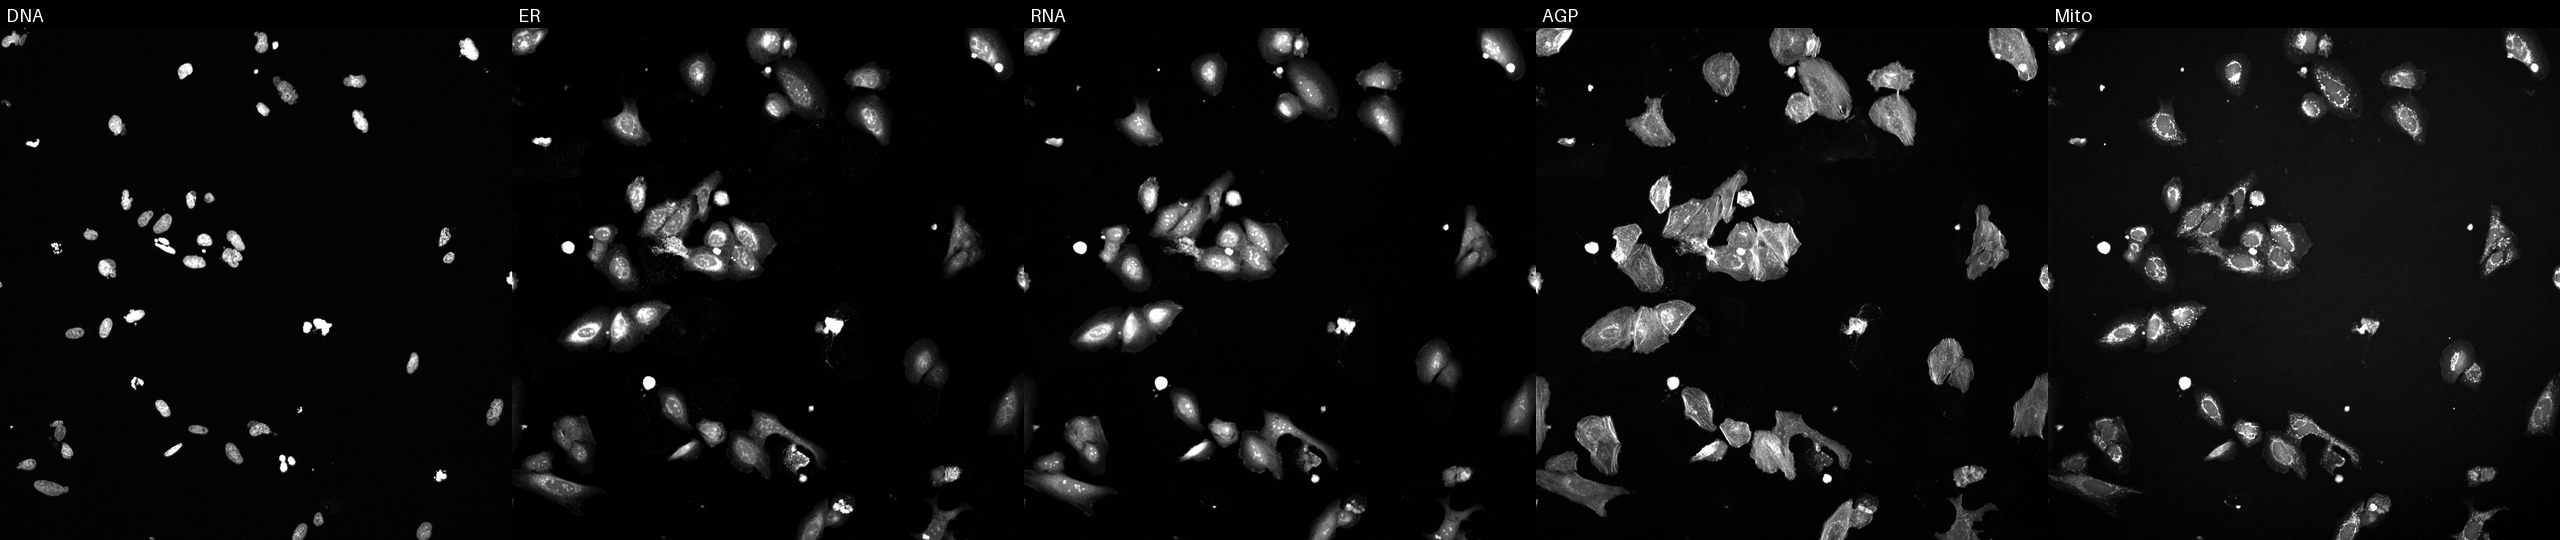
U2OS cells, Cell Painting assay, perturbed with a small-molecule compound [SMILES: Cc1nn(CC(C)C)c(Cl)c1C(=O)N=c1[nH]c(-c2ccc3c(c2)OCCO3)cs1]. Panels show, left to right, Hoechst 33342, concanavalin A, SYTO 14, phalloidin and WGA, MitoTracker. Each panel is percentile-stretched 16-bit fluorescence.